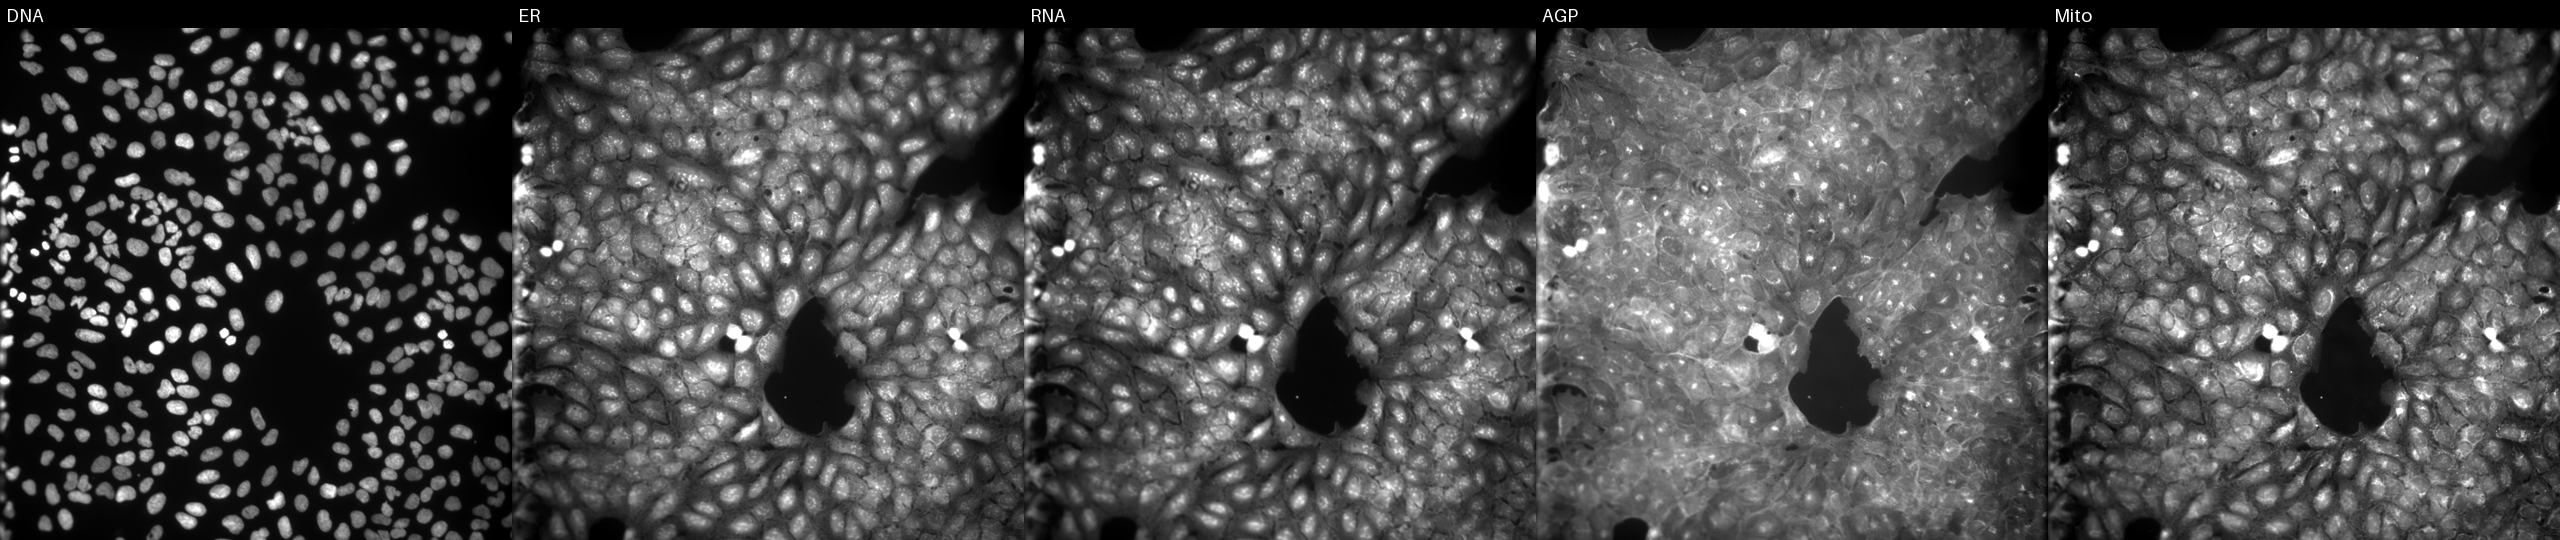
U2OS cells, Cell Painting assay, exposed to a small-molecule compound (InChIKey CMOXRSASORSUKG-UHFFFAOYSA-N). Channels (left→right): DNA (nuclei); ER (endoplasmic reticulum); RNA (nucleoli and cytoplasmic RNA); AGP (actin cytoskeleton, Golgi, and plasma membrane); Mito (mitochondria). Each panel is percentile-stretched 16-bit fluorescence.